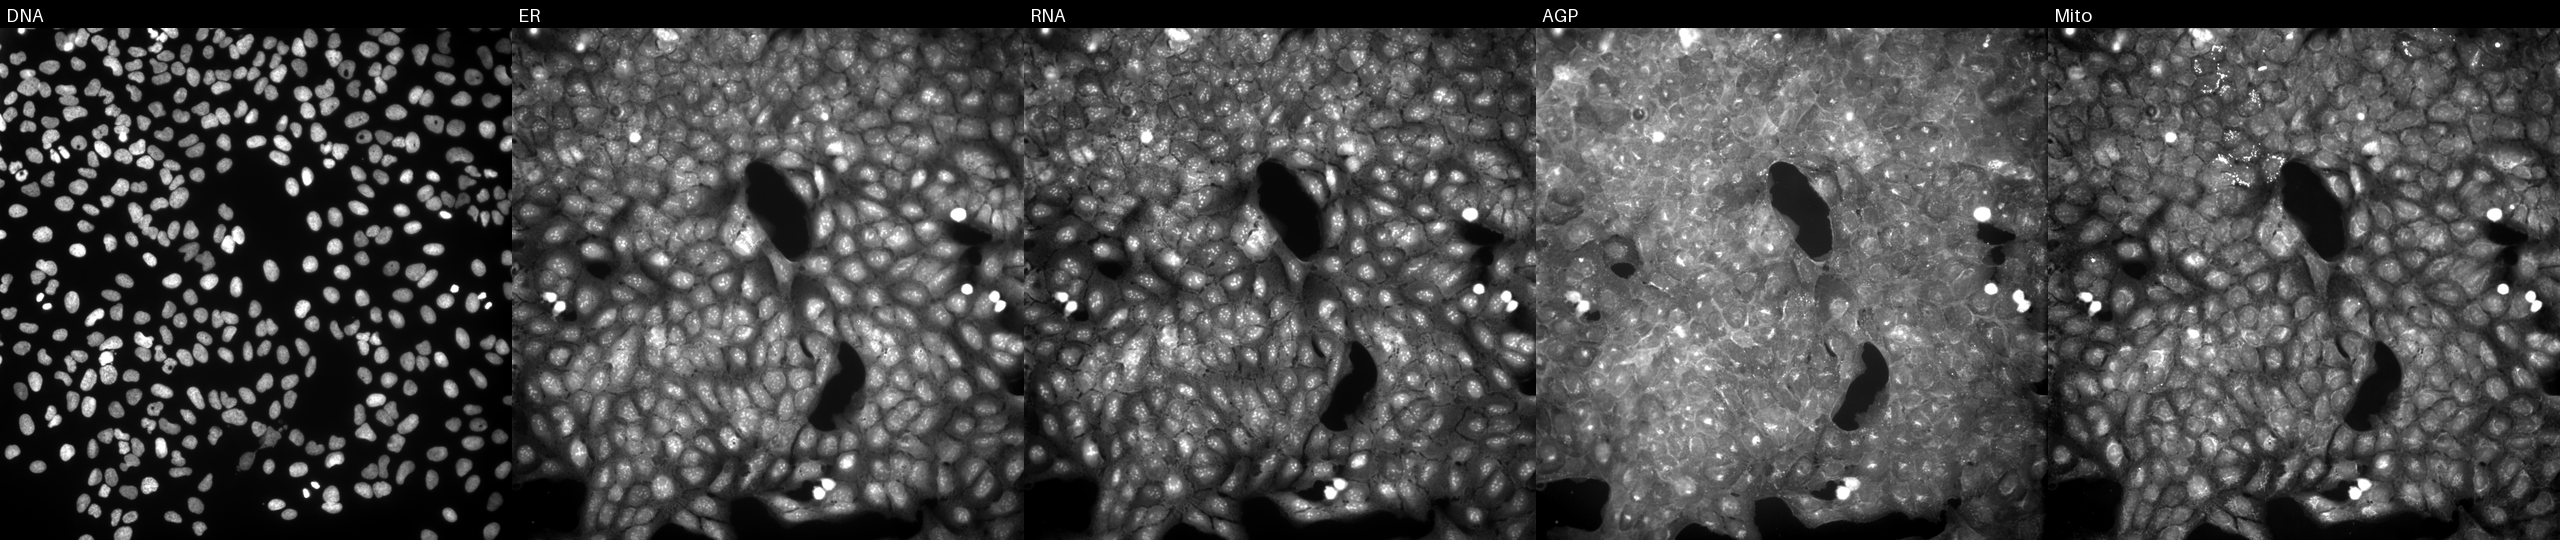
High-content fluorescence microscopy (Cell Painting). Cell line: U2OS. Perturbation: exposed to a small-molecule compound (InChIKey AGPZECXSFFAVJN-UHFFFAOYSA-N) [SMILES: COc1ccc(Cn2c(CC(=O)Nc3ccccc3)c(O)n(Cc3ccccc3)c2=S)cc1OC] (JUMP id JCP2022_001288). From left to right: DNA, ER, RNA, AGP, and Mito. Source 9, plate GR00003382, well N21.